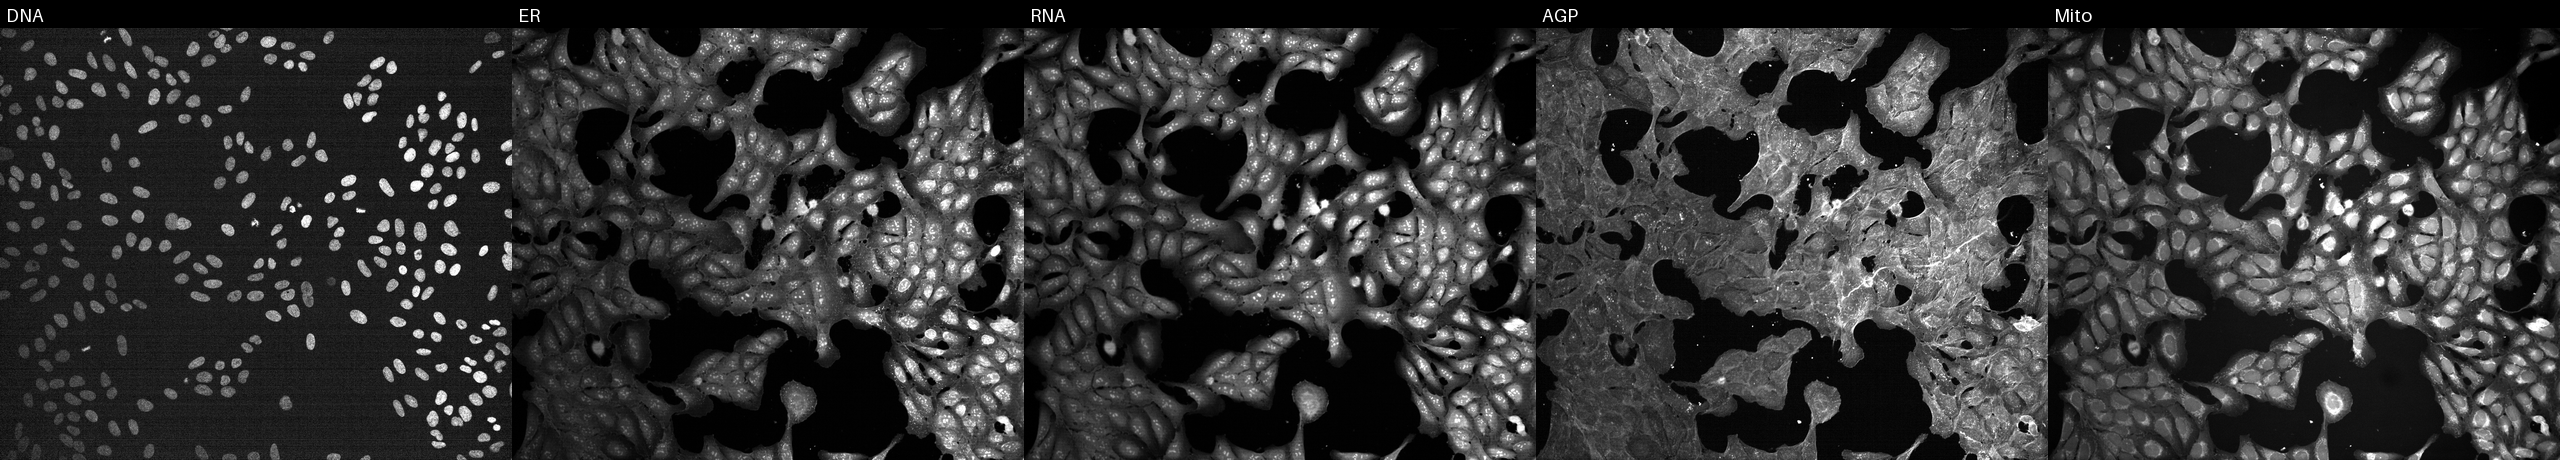
Five-channel Cell Painting image of U2OS cells perturbed with a small-molecule compound (InChIKey ICDMLAQPOAVWNH-UHFFFAOYSA-N) (JUMP id JCP2022_034137). From left to right: Hoechst 33342, concanavalin A, SYTO 14, phalloidin and WGA, MitoTracker.